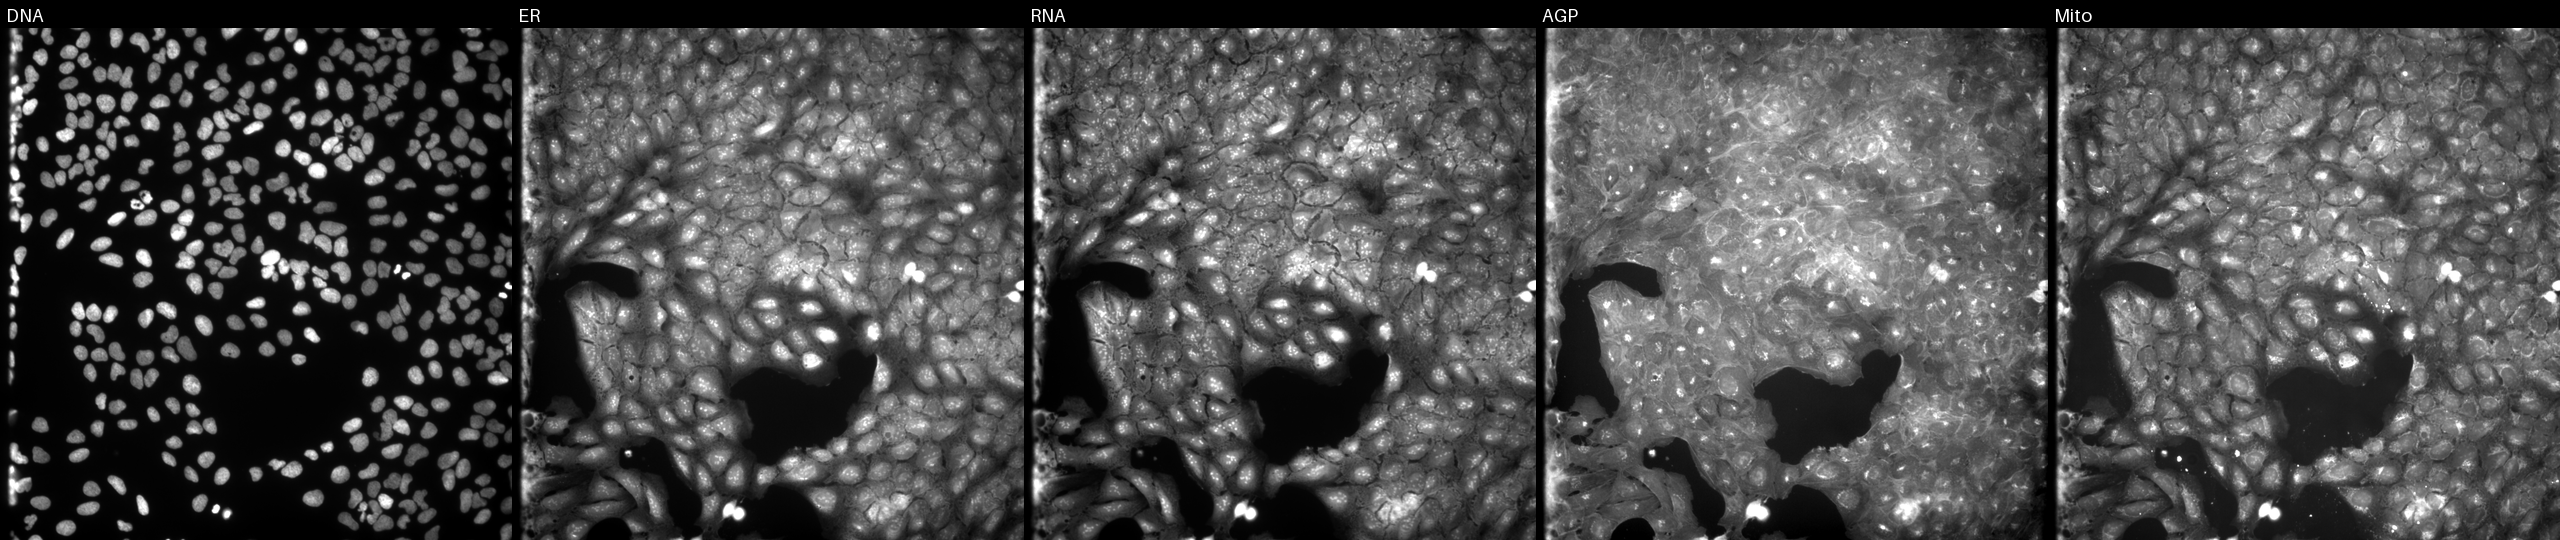
Five-channel Cell Painting image of U2OS cells perturbed with a small-molecule compound (InChIKey SPKPMRLOURXZMT-UHFFFAOYSA-N). The five panels, left to right, show DNA (nuclei); ER (endoplasmic reticulum); RNA (nucleoli and cytoplasmic RNA); AGP (actin cytoskeleton, Golgi, and plasma membrane); Mito (mitochondria). Source 9, plate GR00003381, well G13.